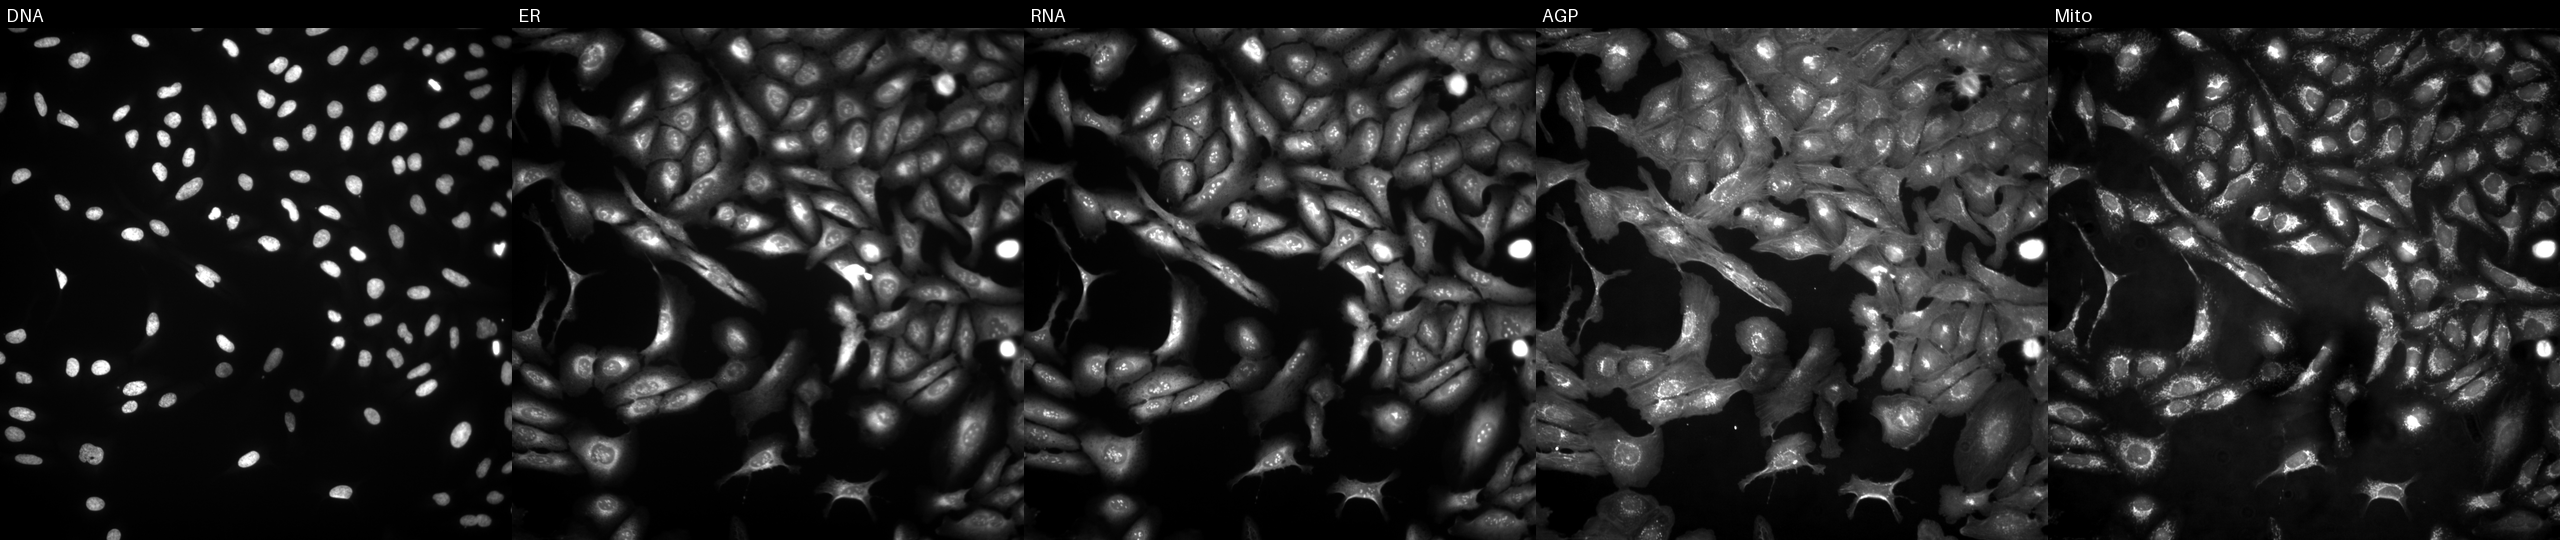
Five-channel Cell Painting image of U2OS cells transduced with an ORF construct for IFNG (JUMP id JCP2022_900779). The five panels, left to right, show DNA, ER, RNA, AGP, and Mito.